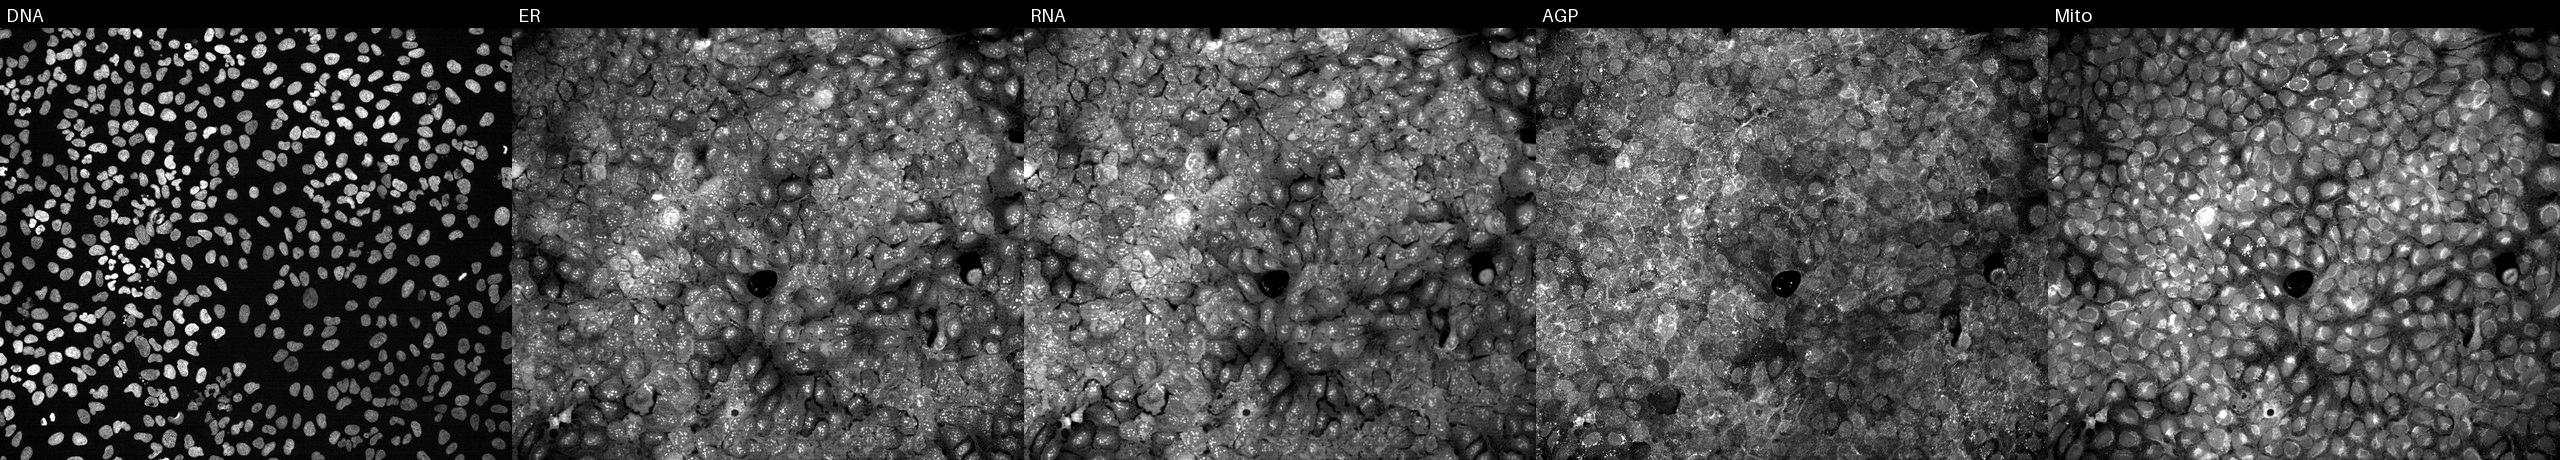
The five panels, left to right, show Hoechst 33342, concanavalin A, SYTO 14, phalloidin and WGA, MitoTracker. U2OS osteosarcoma cells following CRISPR knockout of IL10RB. Cell Painting assay, JUMP-CP dataset. Source 13, plate CP-CC9-R1-02, well C16.